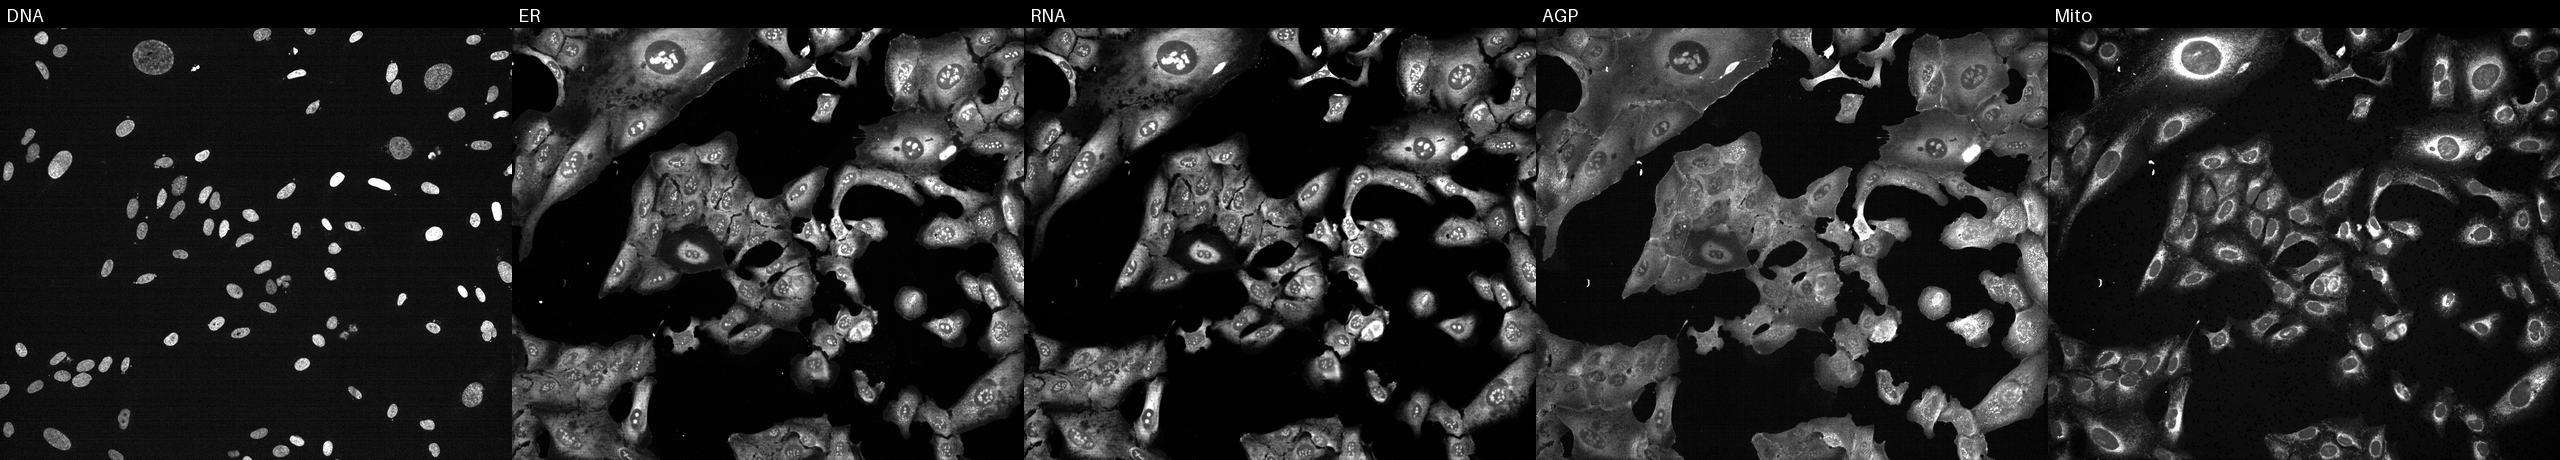
U2OS cells, Cell Painting assay, CRISPR-edited to disrupt MRC2 (JUMP id JCP2022_804264). The five panels, left to right, show DNA (nuclei); ER (endoplasmic reticulum); RNA (nucleoli and cytoplasmic RNA); AGP (actin cytoskeleton, Golgi, and plasma membrane); Mito (mitochondria). Each panel is percentile-stretched 16-bit fluorescence. Source 13, plate CP-CC9-R2-01, well D03.